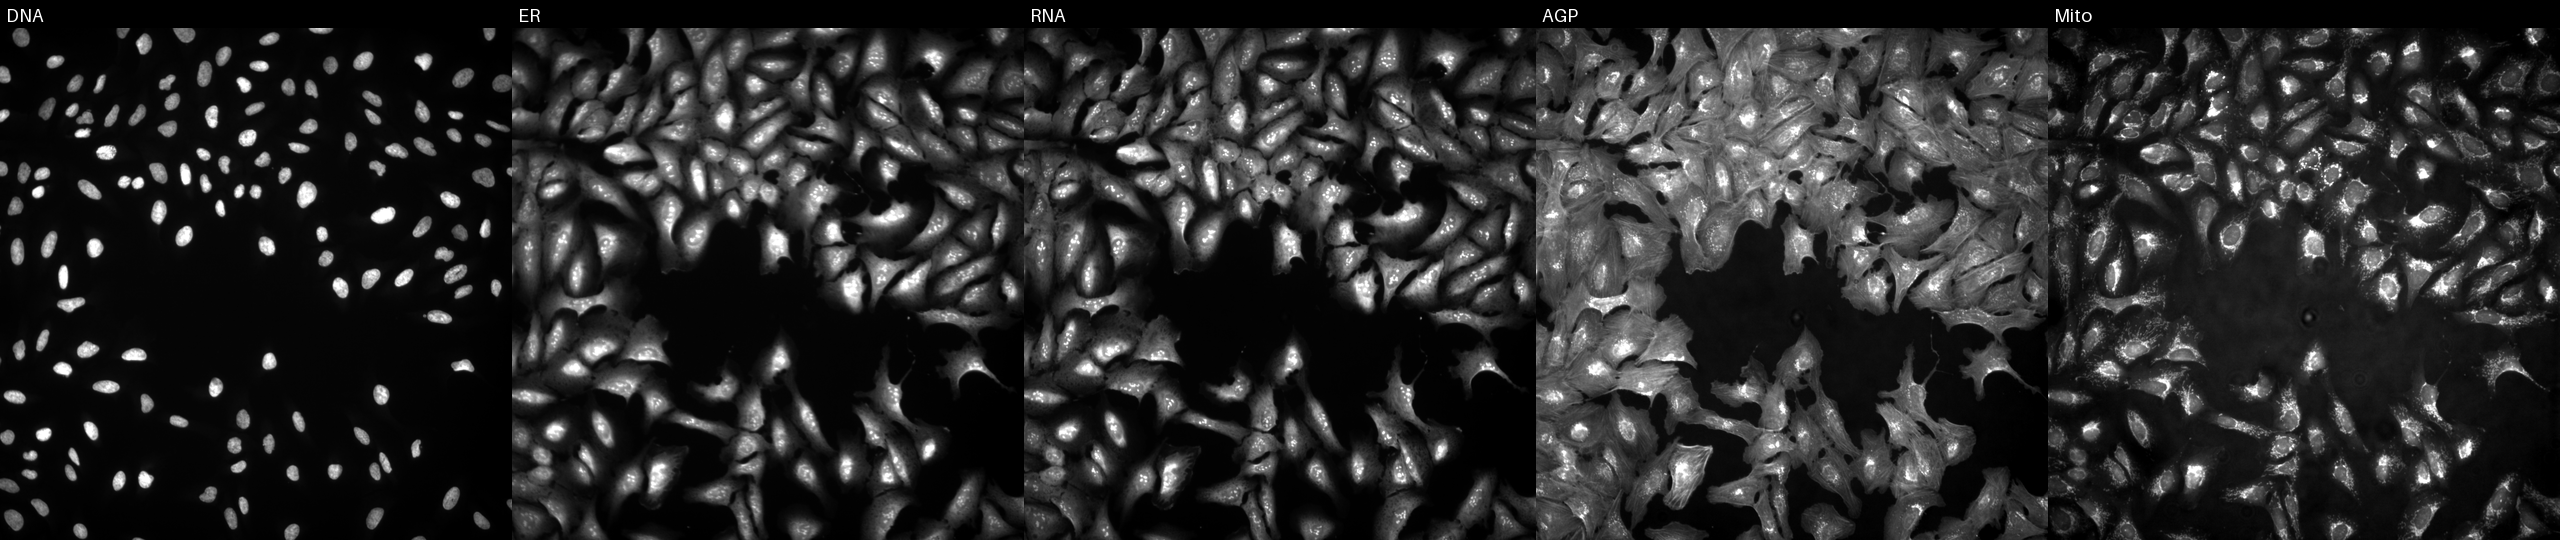
U2OS cells, Cell Painting assay, with H2BC21 overexpressed (ORF). The five panels, left to right, show DNA (nuclei); ER (endoplasmic reticulum); RNA (nucleoli and cytoplasmic RNA); AGP (actin cytoskeleton, Golgi, and plasma membrane); Mito (mitochondria). Each panel is percentile-stretched 16-bit fluorescence.